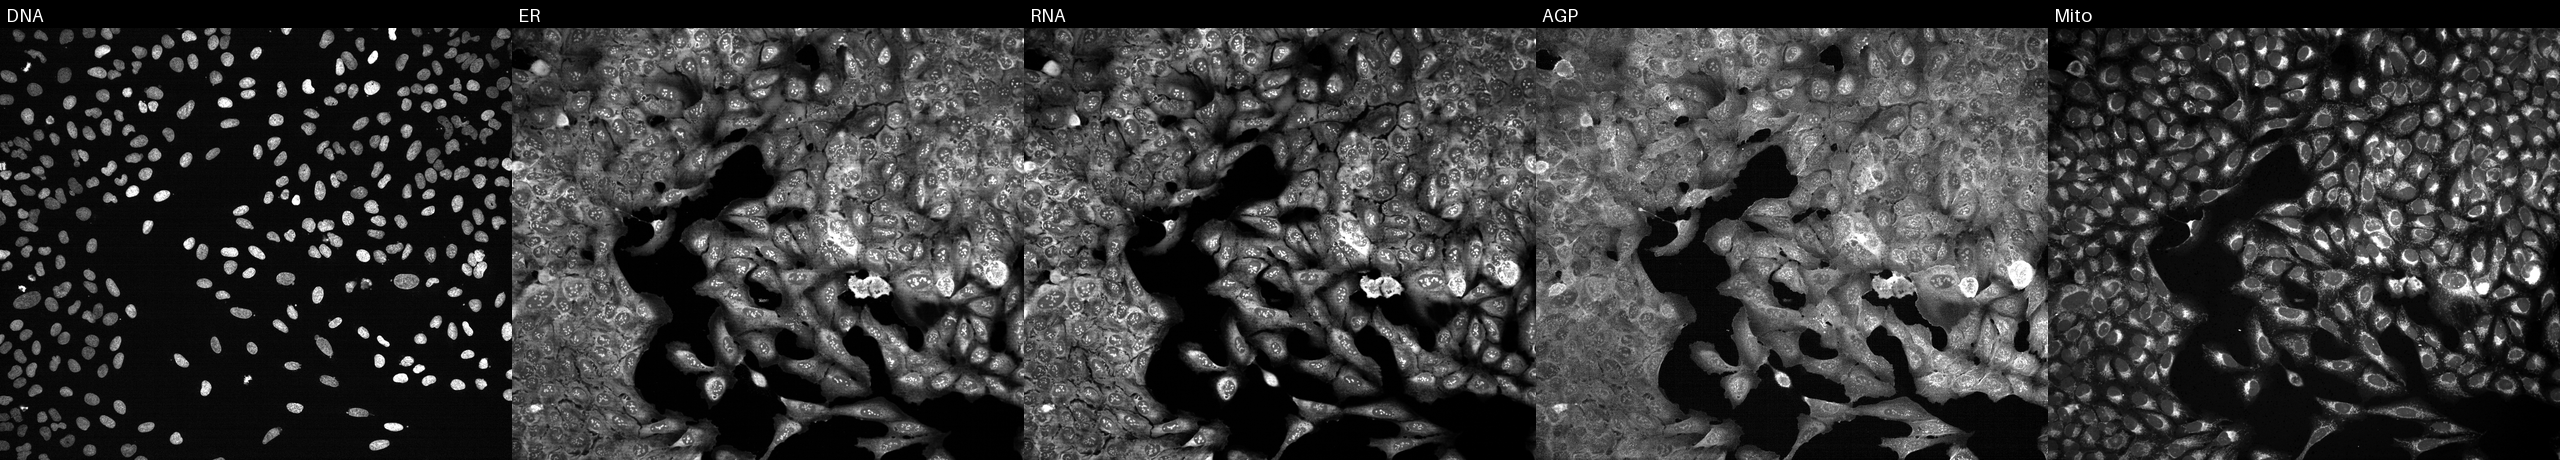
U2OS cells, Cell Painting assay, CRISPR-edited to disrupt SLCO1C1 (JUMP id JCP2022_806604). From left to right: DNA, ER, RNA, AGP, and Mito. Each panel is percentile-stretched 16-bit fluorescence.